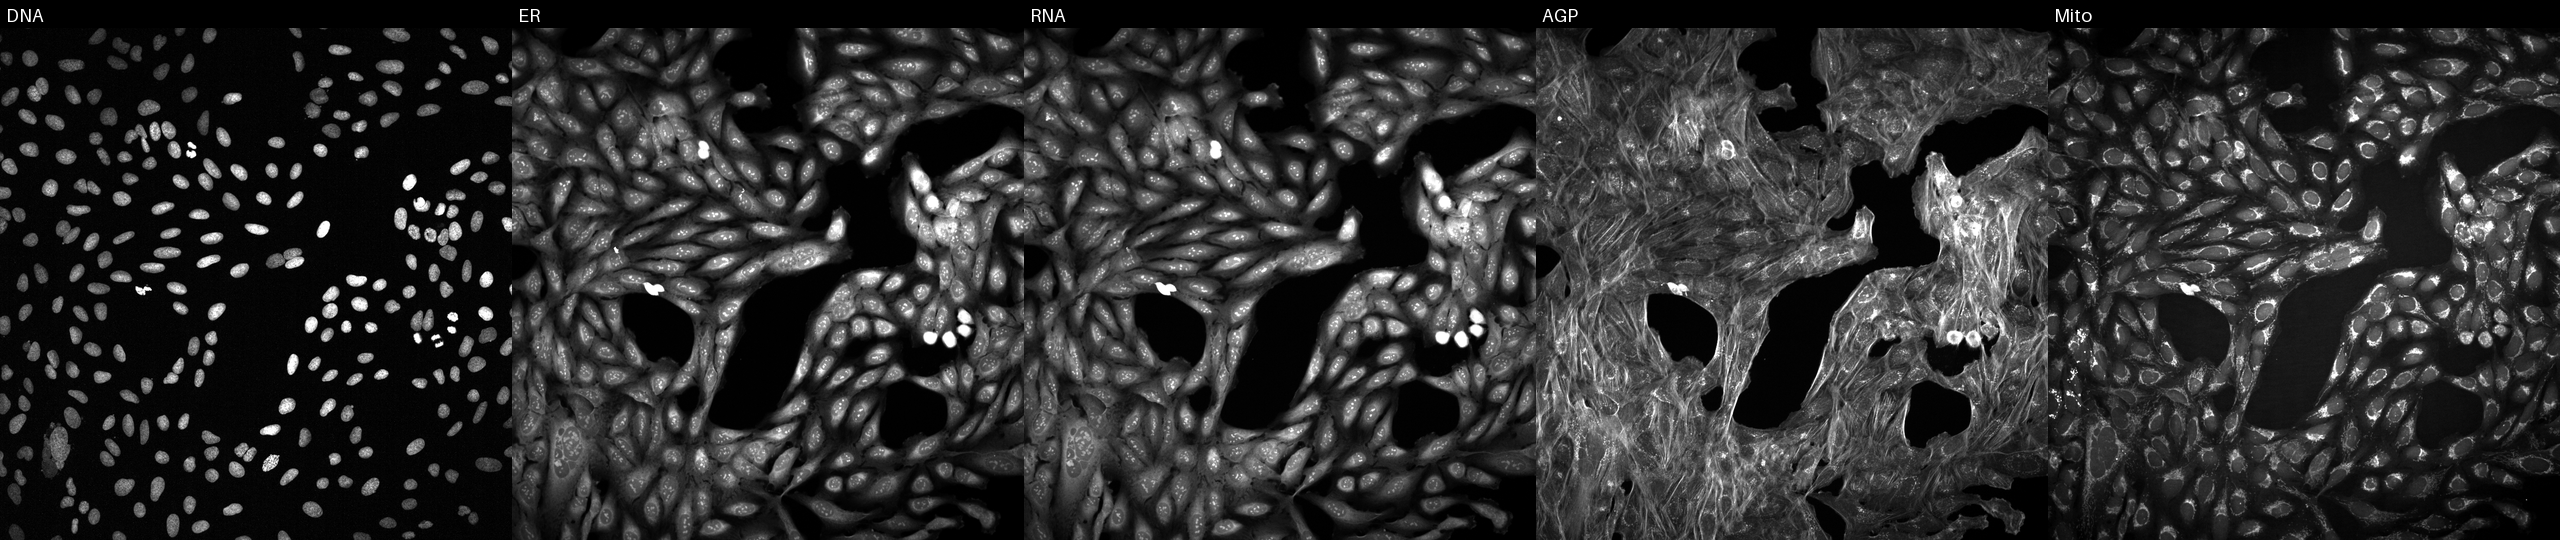
Five-channel Cell Painting image of U2OS cells treated with a small-molecule compound. Panels show, left to right, Hoechst 33342, concanavalin A, SYTO 14, phalloidin and WGA, MitoTracker.